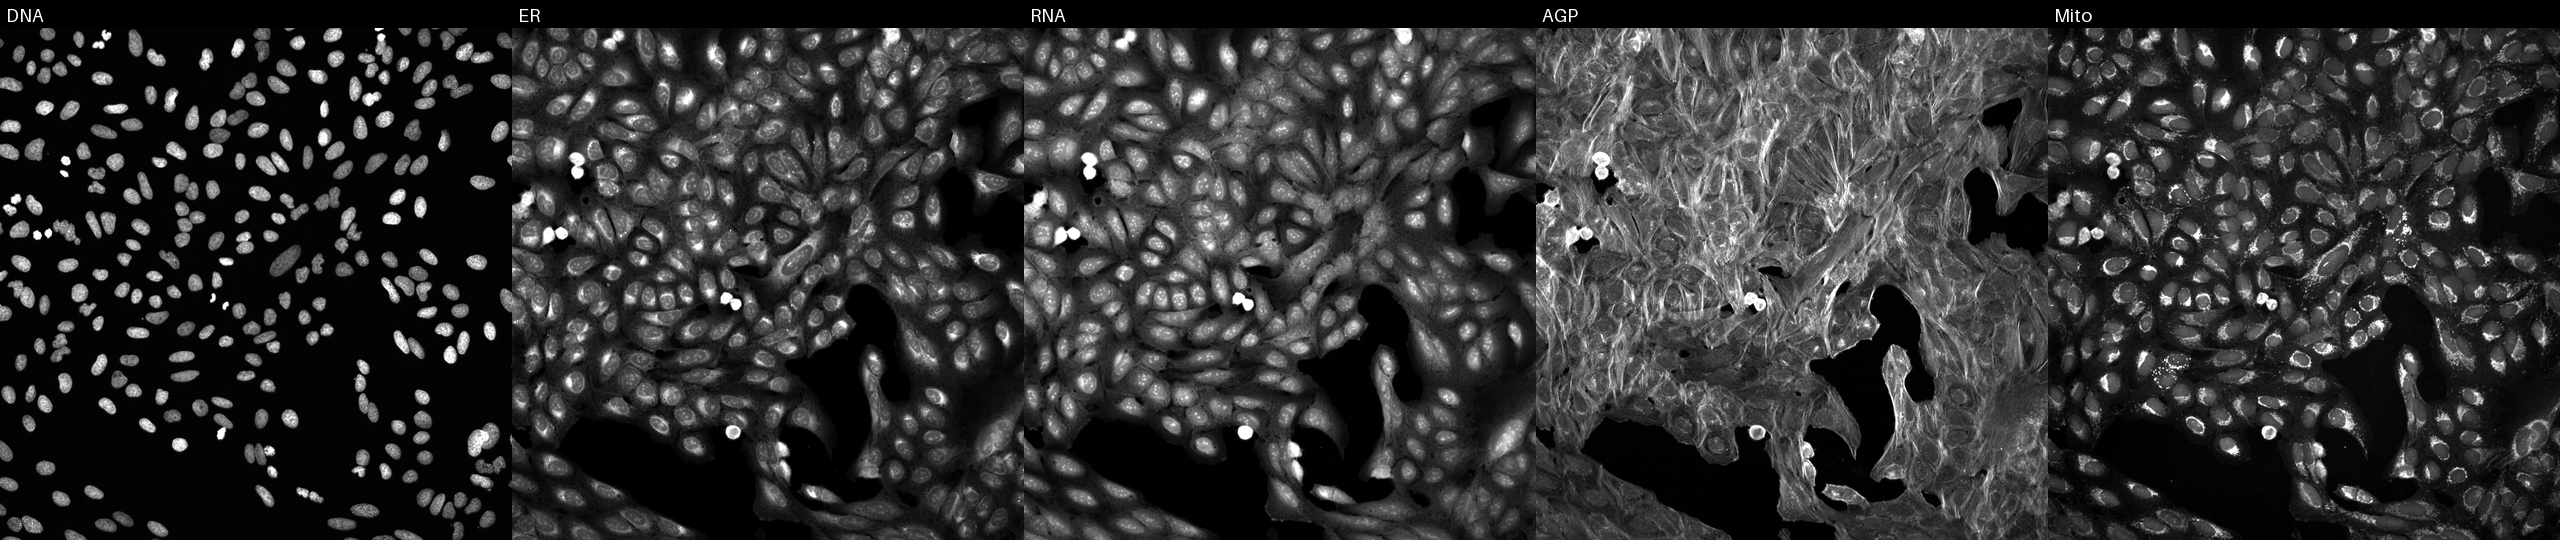
This image strip shows the five Cell Painting channels for a single field of U2OS cells exposed to a small-molecule compound (InChIKey XNOPRXBHLZRZKH-UHFFFAOYSA-N) [SMILES: CCC(C)C1NC(=O)C(Cc2ccc(O)cc2)NC(=O)C(N)CSSCC(C(=O)N2CCCC2C(=O)NC(CC(C)C)C(=O)NCC(N)=O)NC(=O)C(CC(N)=O)NC(=O)C(CCC(N)=O)NC1=O]. From left to right: Hoechst 33342, concanavalin A, SYTO 14, phalloidin and WGA, MitoTracker. Source 6, plate 110000293093, well D21.